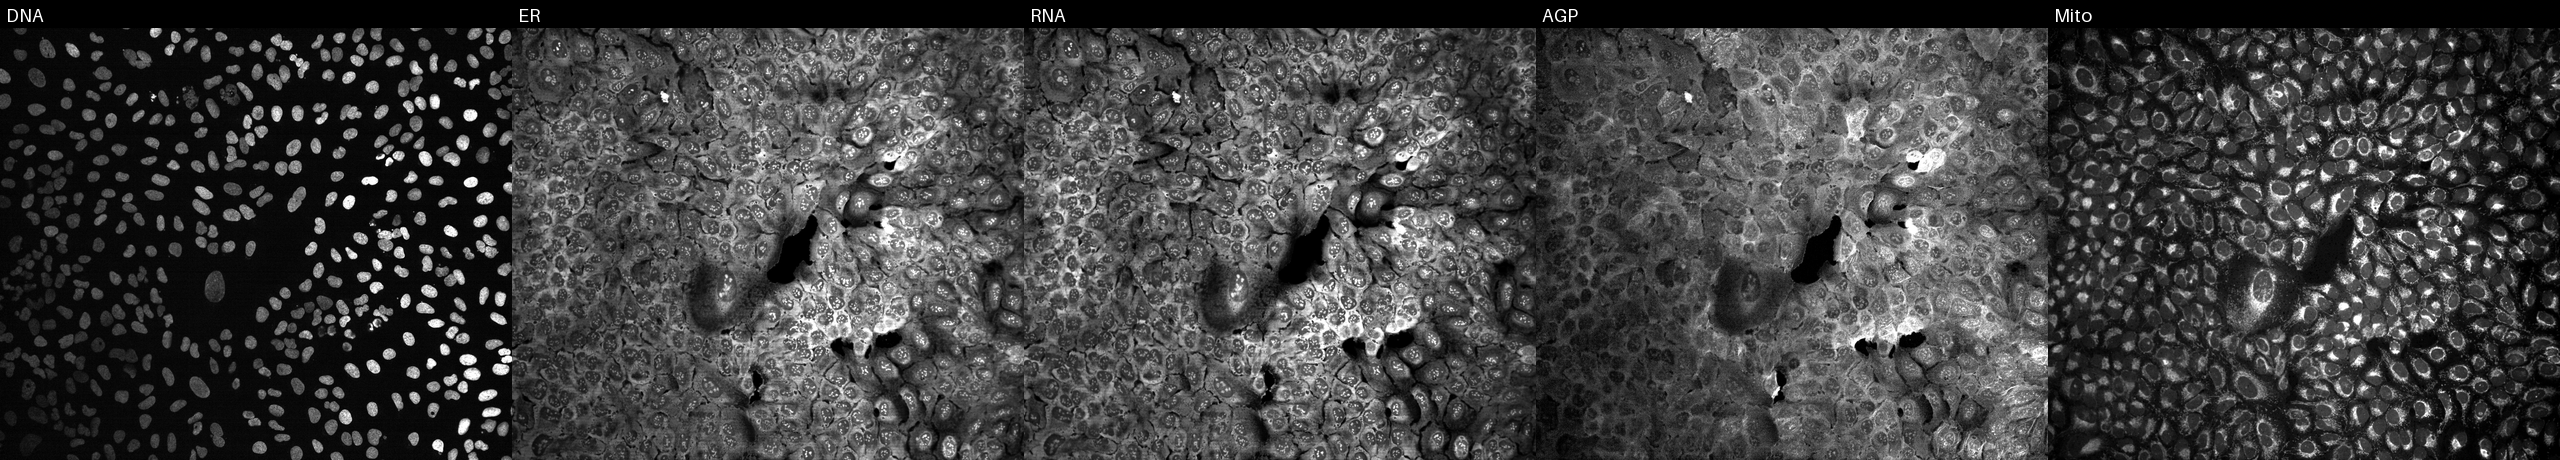
Five-channel Cell Painting image of U2OS cells CRISPR-edited to disrupt ASNSD1. From left to right: DNA (nuclei); ER (endoplasmic reticulum); RNA (nucleoli and cytoplasmic RNA); AGP (actin cytoskeleton, Golgi, and plasma membrane); Mito (mitochondria). Source 13, plate CP-CC9-R3-01, well P04.